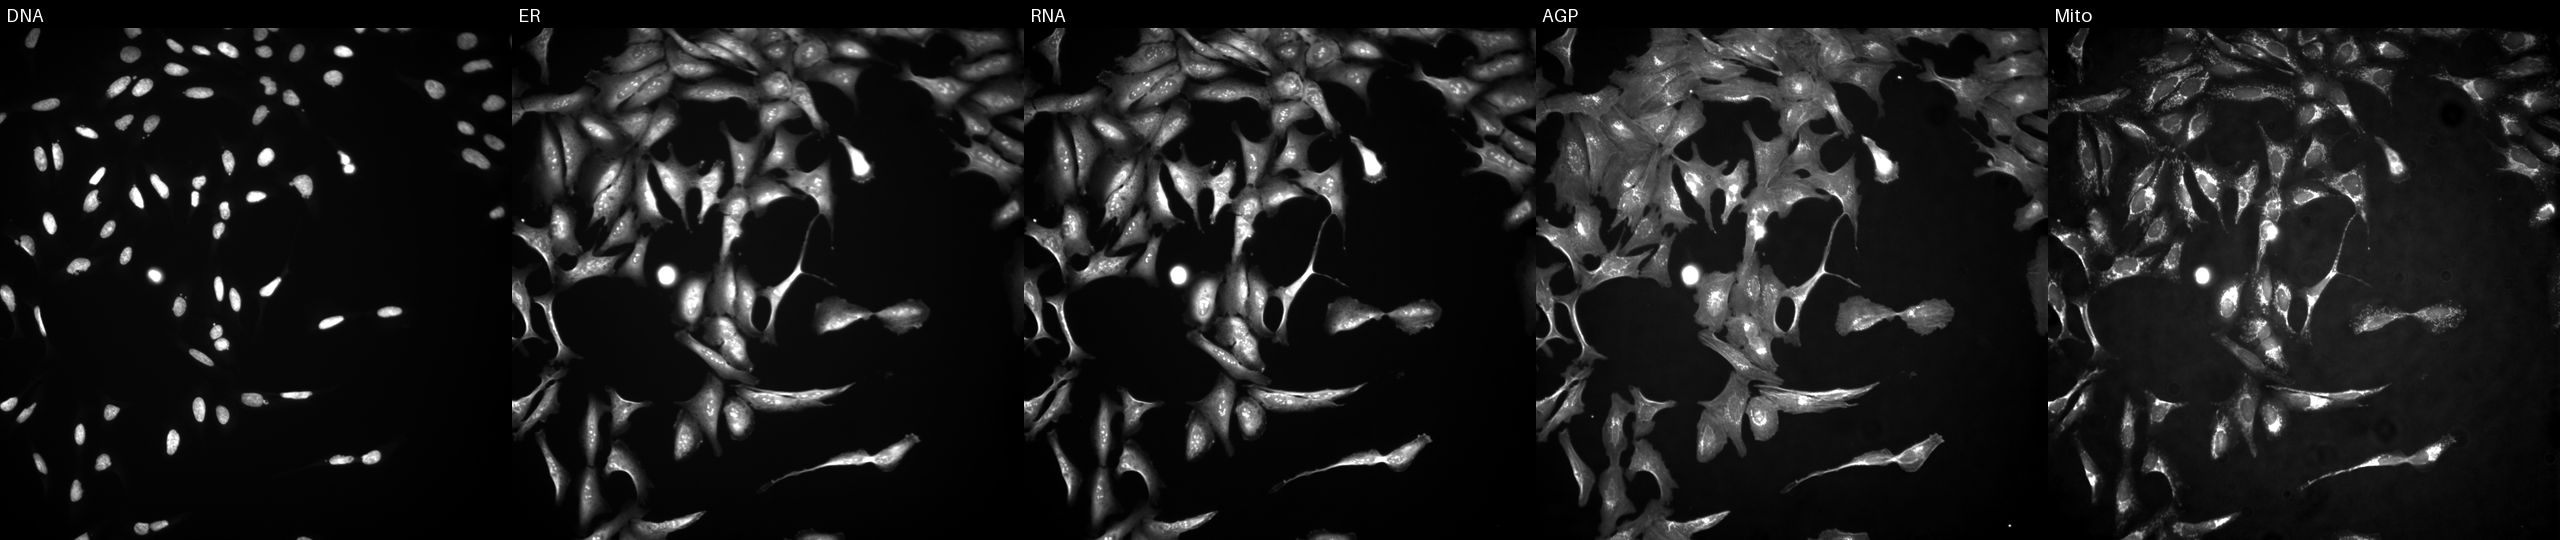
This image strip shows the five Cell Painting channels for a single field of U2OS cells with GATA3 overexpressed (ORF) (JUMP id JCP2022_905854). Panels show, left to right, DNA, ER, RNA, AGP, and Mito.